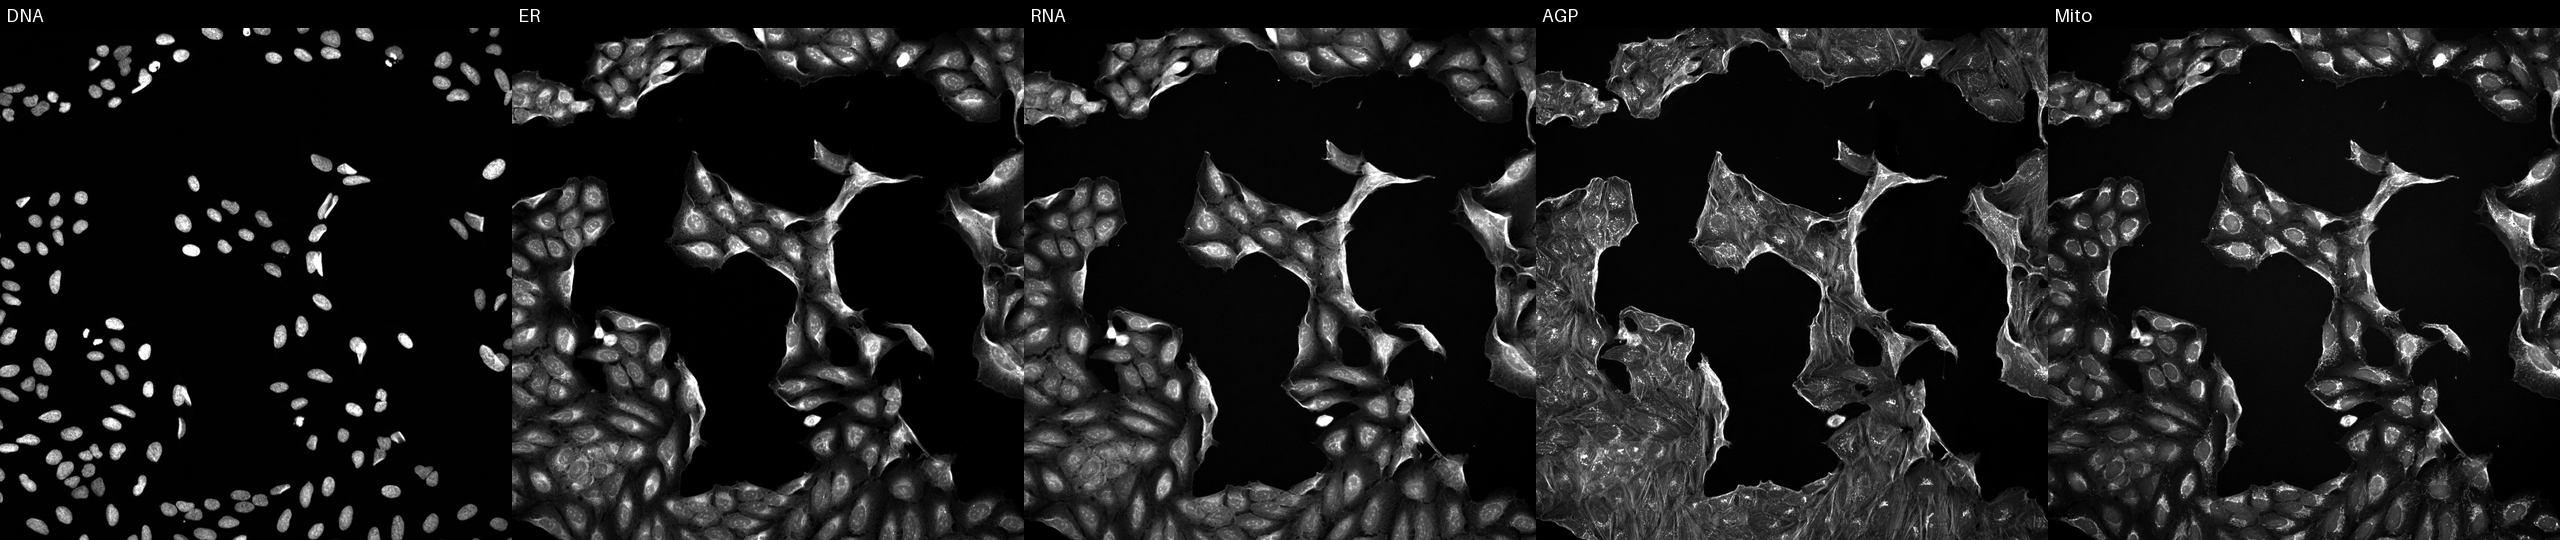
From left to right: DNA, ER, RNA, AGP, and Mito. U2OS osteosarcoma cells exposed to a small-molecule compound [SMILES: O=P1(N(CCCl)CCCl)NCCCO1]. Cell Painting assay, JUMP-CP dataset. Source 5, plate ACPJUM012, well B10.